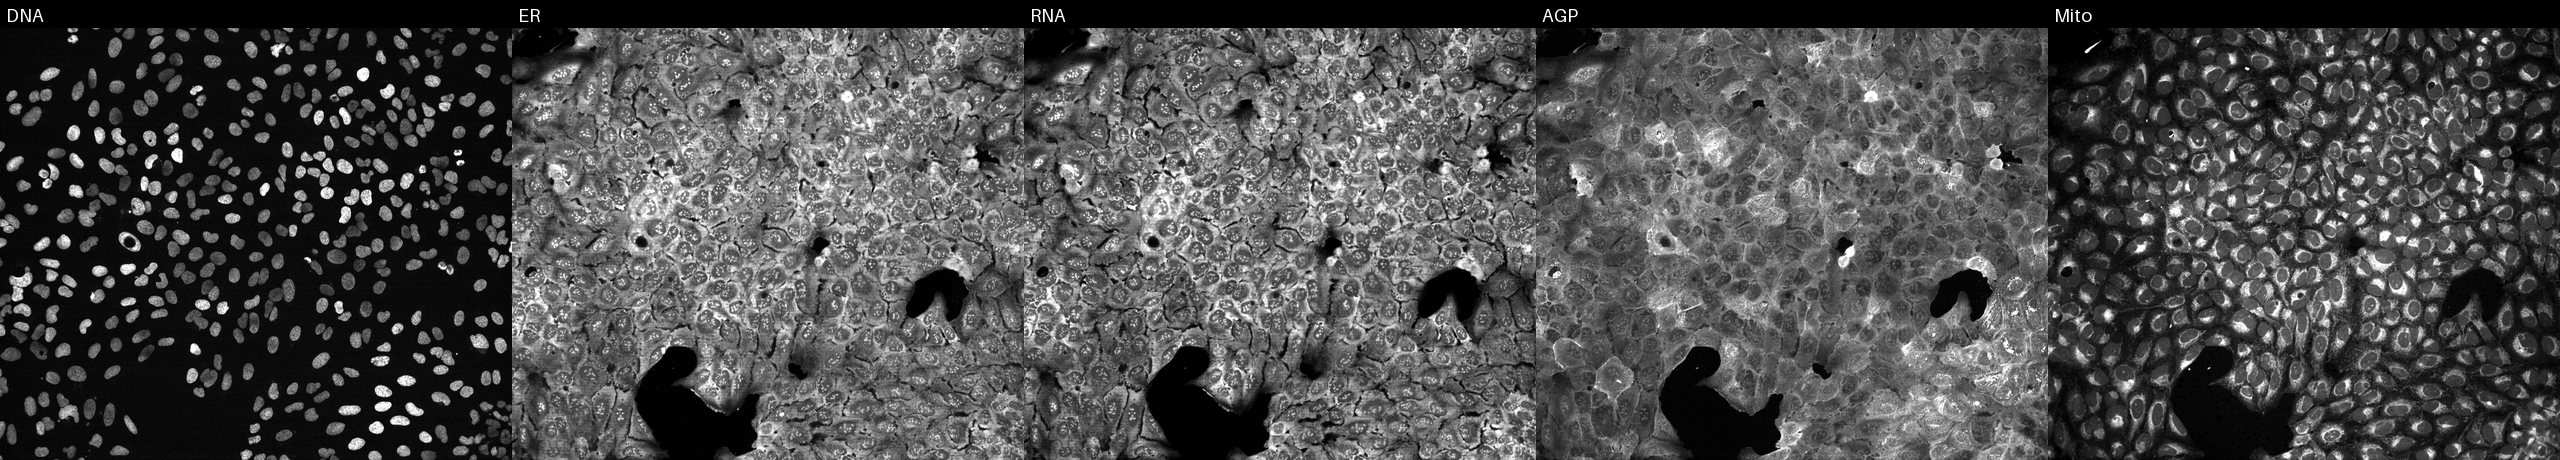
From left to right: Hoechst 33342, concanavalin A, SYTO 14, phalloidin and WGA, MitoTracker. U2OS osteosarcoma cells with MYO15A knocked out by CRISPR (JUMP id JCP2022_804381). Cell Painting assay, JUMP-CP dataset.